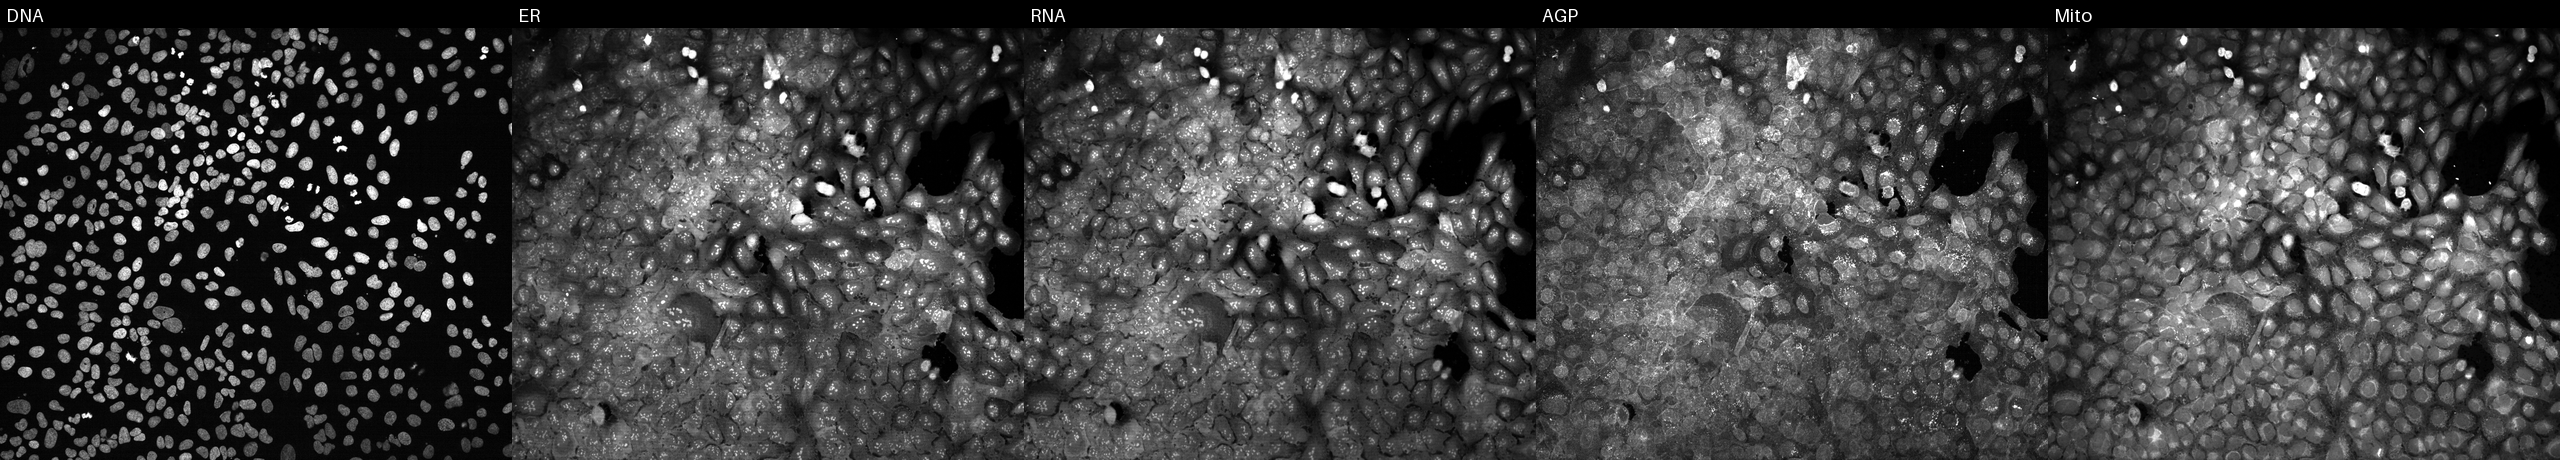
High-content fluorescence microscopy (Cell Painting). Cell line: U2OS. Perturbation: following CRISPR knockout of ADPRH (JUMP id JCP2022_800272). Panels show, left to right, DNA, ER, RNA, AGP, and Mito. Source 13, plate CP-CC9-R1-01, well O12.